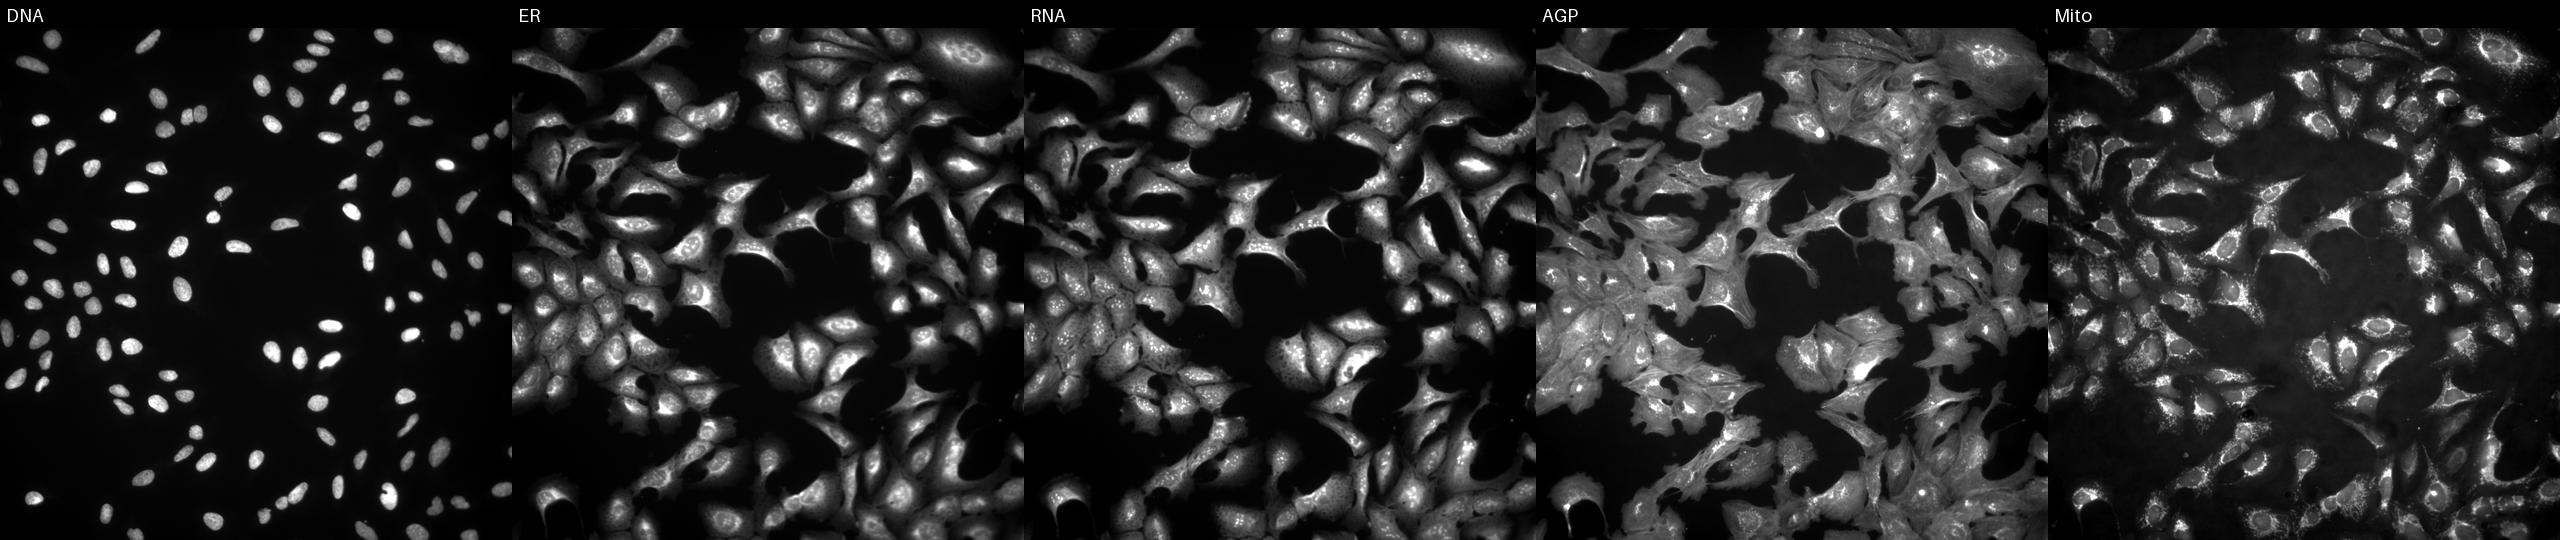
JUMP Cell Painting — ORF plate. U2OS cells expressing eGFP (ORF positive control) (JUMP id JCP2022_915132). From left to right: DNA, ER, RNA, AGP, and Mito.